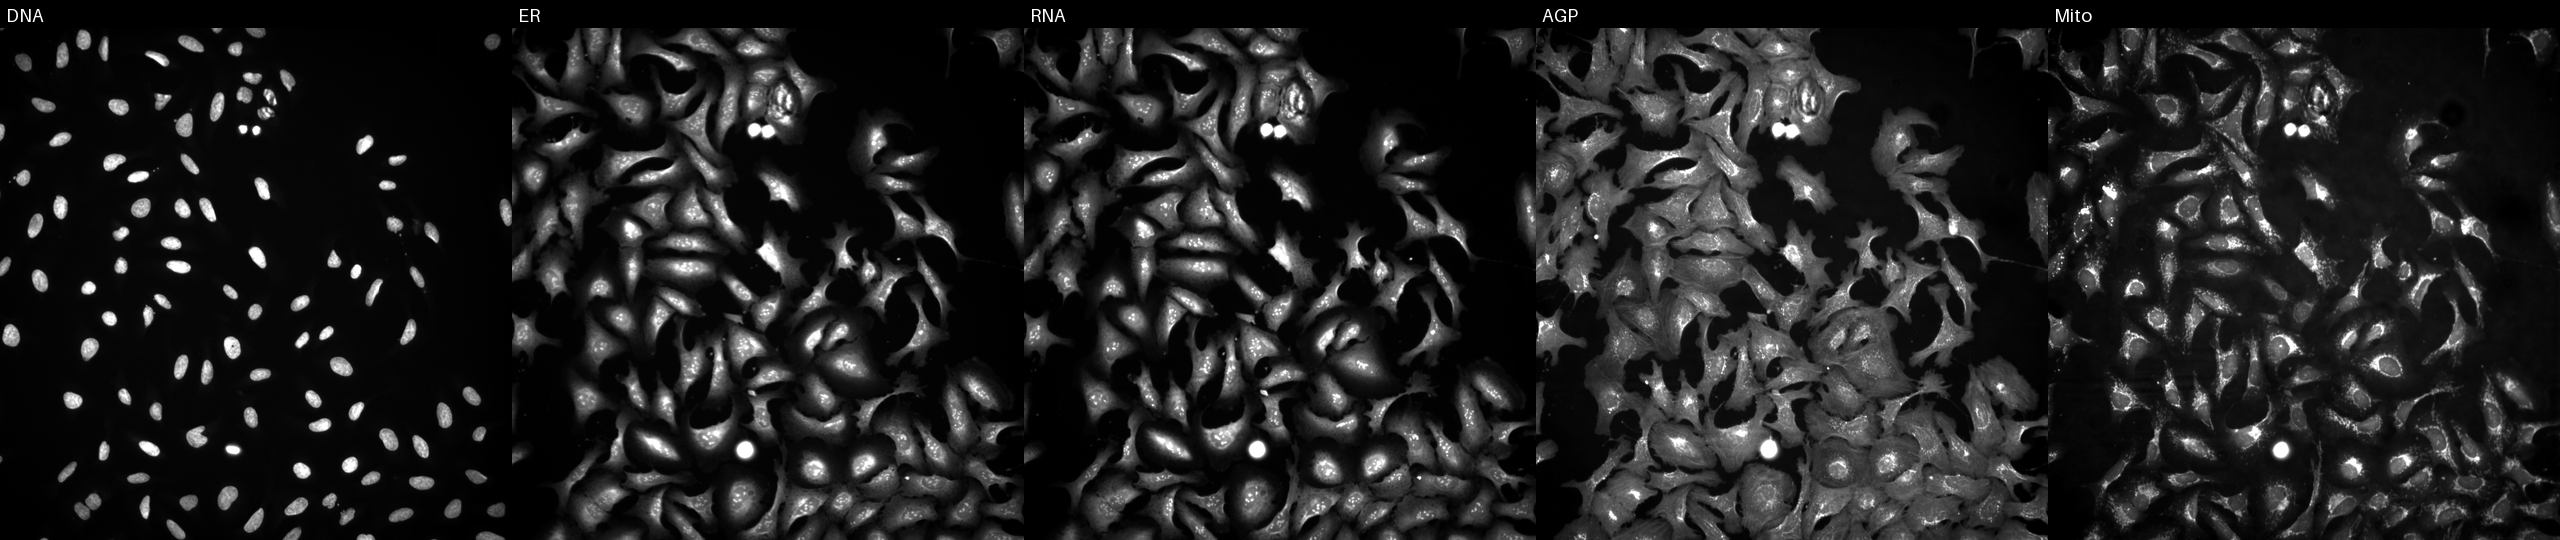
JUMP Cell Painting — ORF plate. U2OS cells untreated (empty-well control) (JUMP id JCP2022_999999). Panels show, left to right, DNA, ER, RNA, AGP, and Mito.